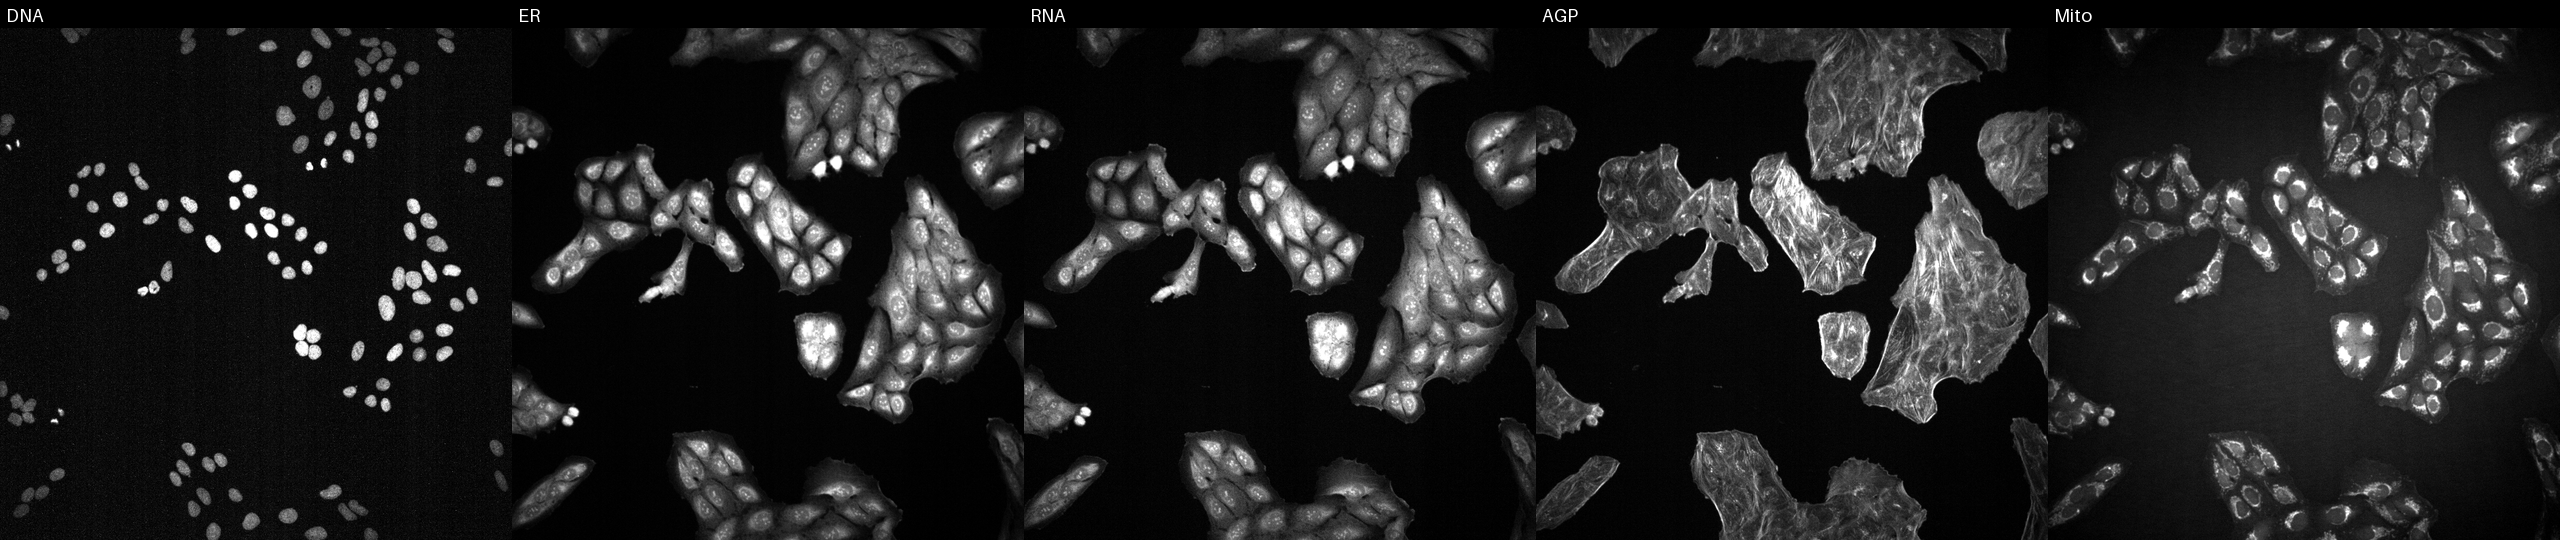
This image strip shows the five Cell Painting channels for a single field of U2OS cells treated with a small-molecule compound [SMILES: O=C(NCCS(=O)(=O)c1ccc(C(F)(F)F)cn1)c1ccc(Cl)cc1] (JUMP id JCP2022_039503). Panels show, left to right, DNA, ER, RNA, AGP, and Mito.